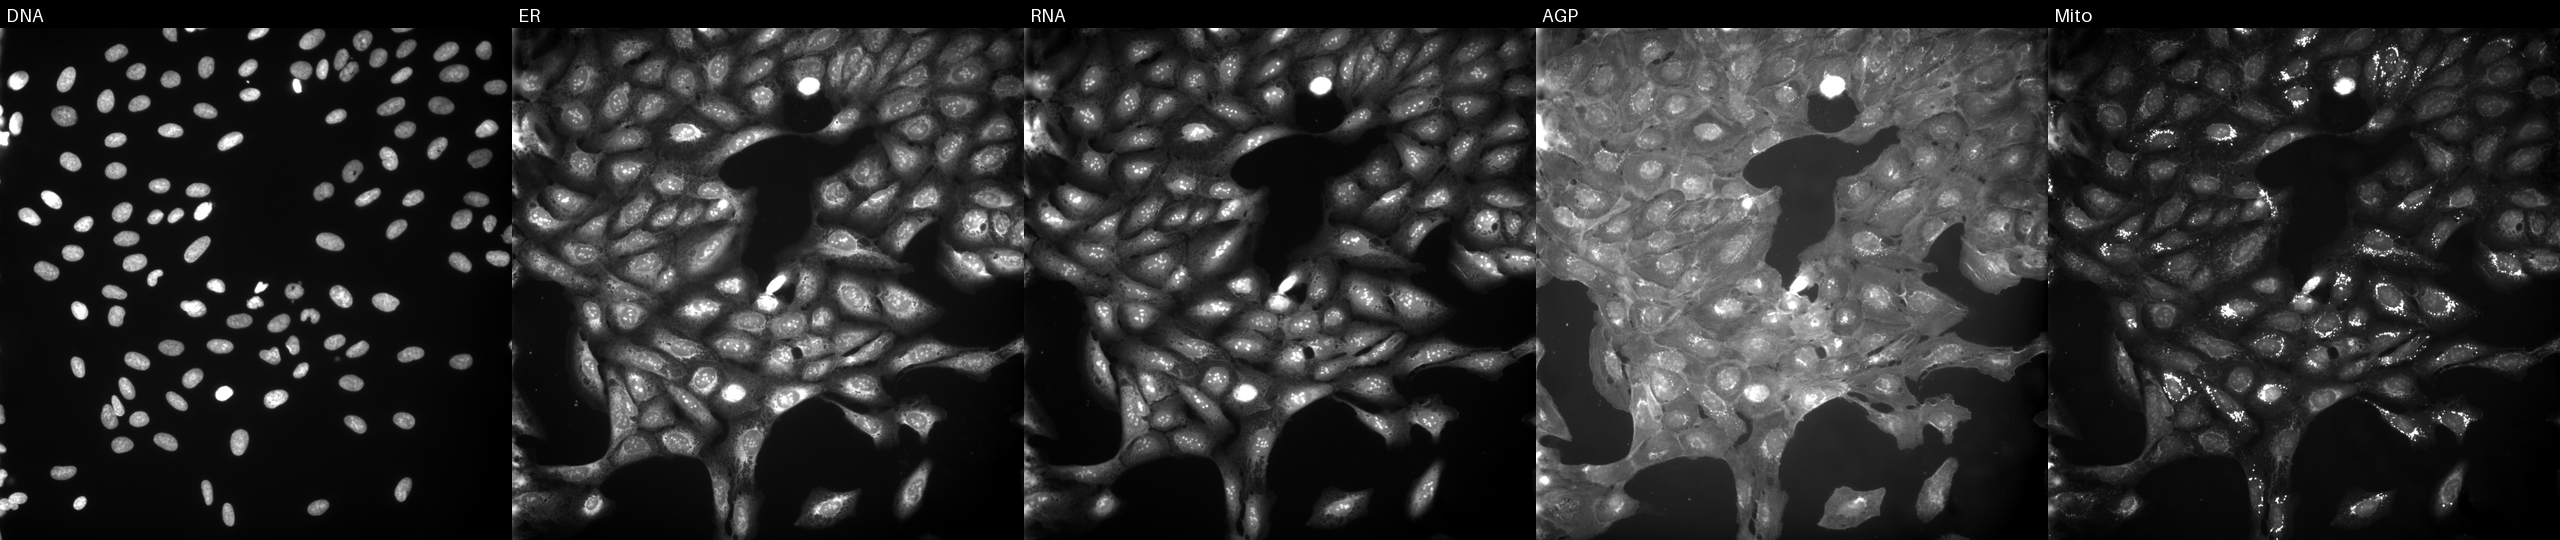
JUMP Cell Painting — COMPOUND plate. U2OS cells perturbed with a small-molecule compound (InChIKey OGOXQDKTBGYXDB-UHFFFAOYSA-N). From left to right: DNA, ER, RNA, AGP, and Mito.